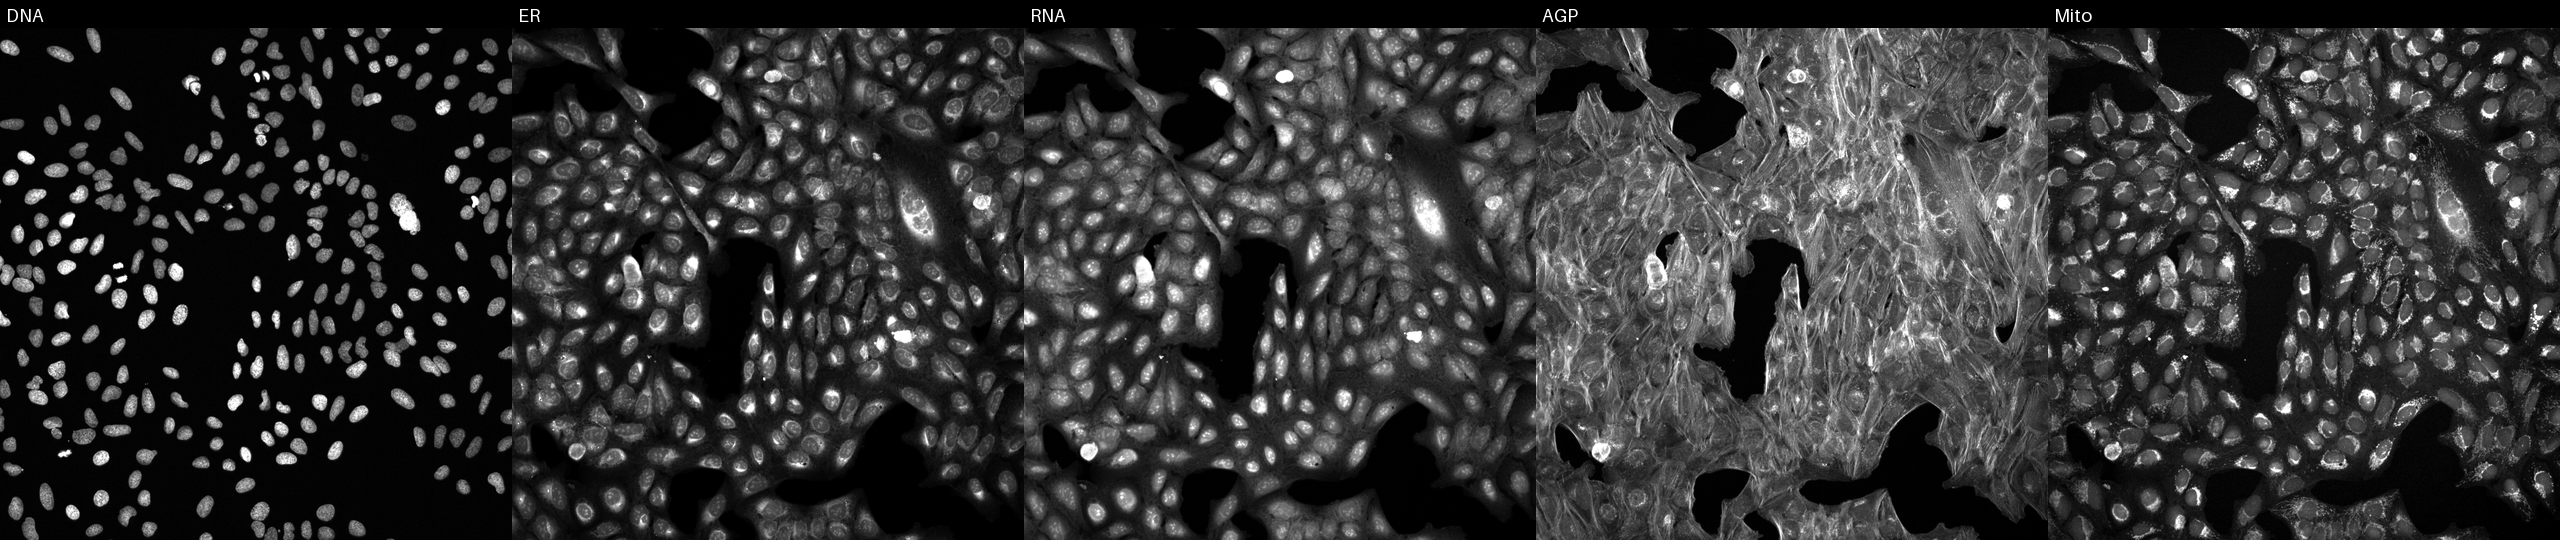
Five-channel Cell Painting image of U2OS cells exposed to a small-molecule compound (InChIKey LMEKQMALGUDUQG-UHFFFAOYSA-N). Channels (left→right): DNA (nuclei); ER (endoplasmic reticulum); RNA (nucleoli and cytoplasmic RNA); AGP (actin cytoskeleton, Golgi, and plasma membrane); Mito (mitochondria).